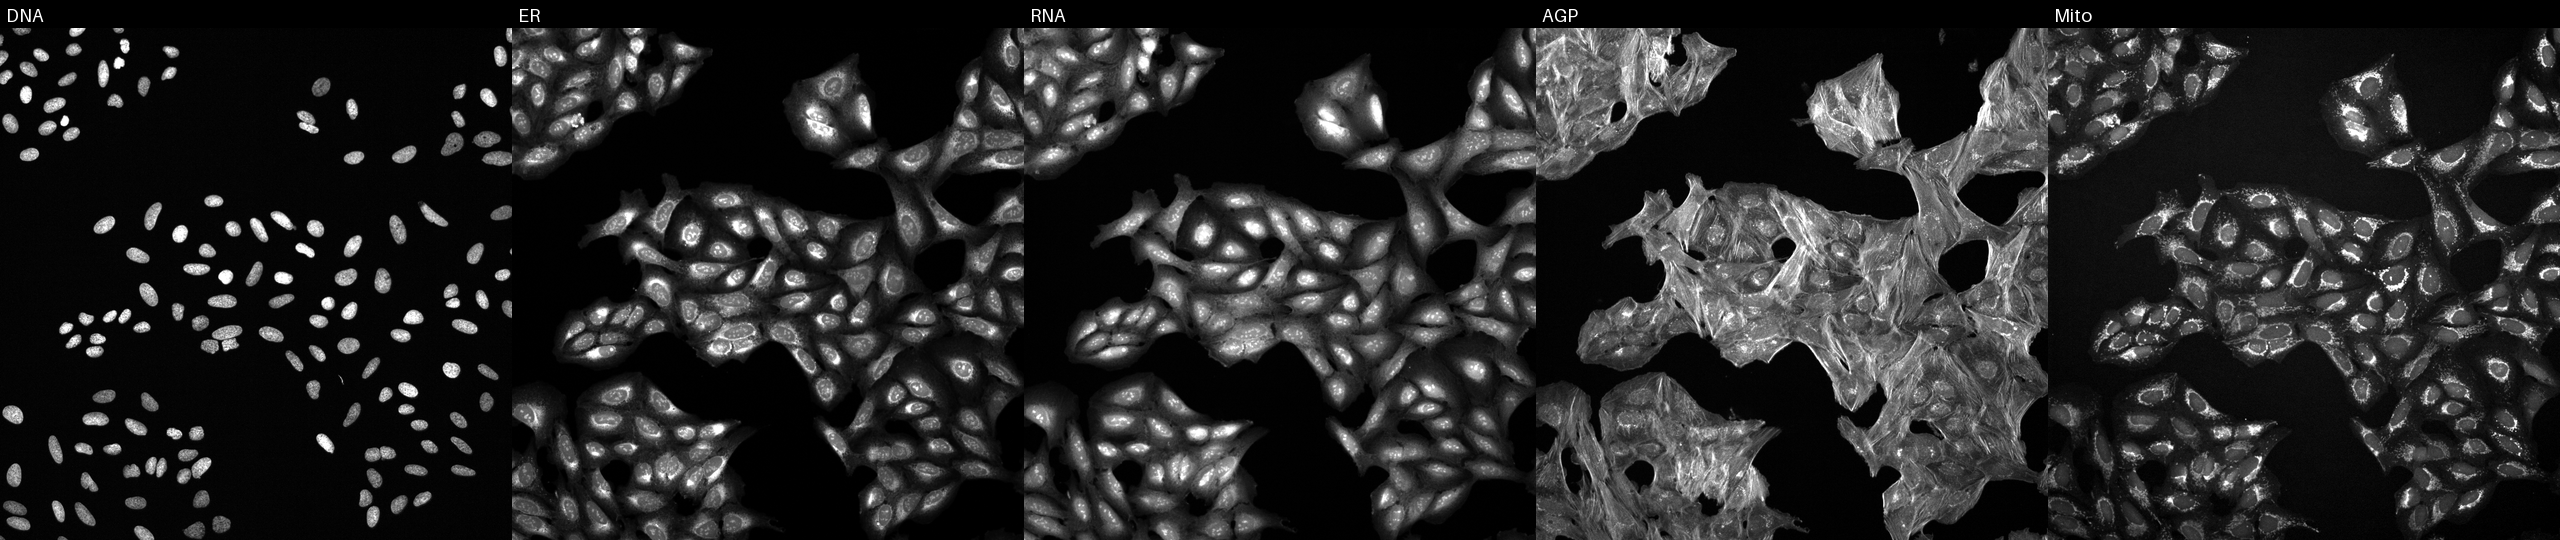
High-content fluorescence microscopy (Cell Painting). Cell line: U2OS. Perturbation: perturbed with a small-molecule compound (InChIKey AZYDQCGCBQYFSE-UHFFFAOYSA-N). The five panels, left to right, show Hoechst 33342, concanavalin A, SYTO 14, phalloidin and WGA, MitoTracker. Source 6, plate 110000293093, well A13.